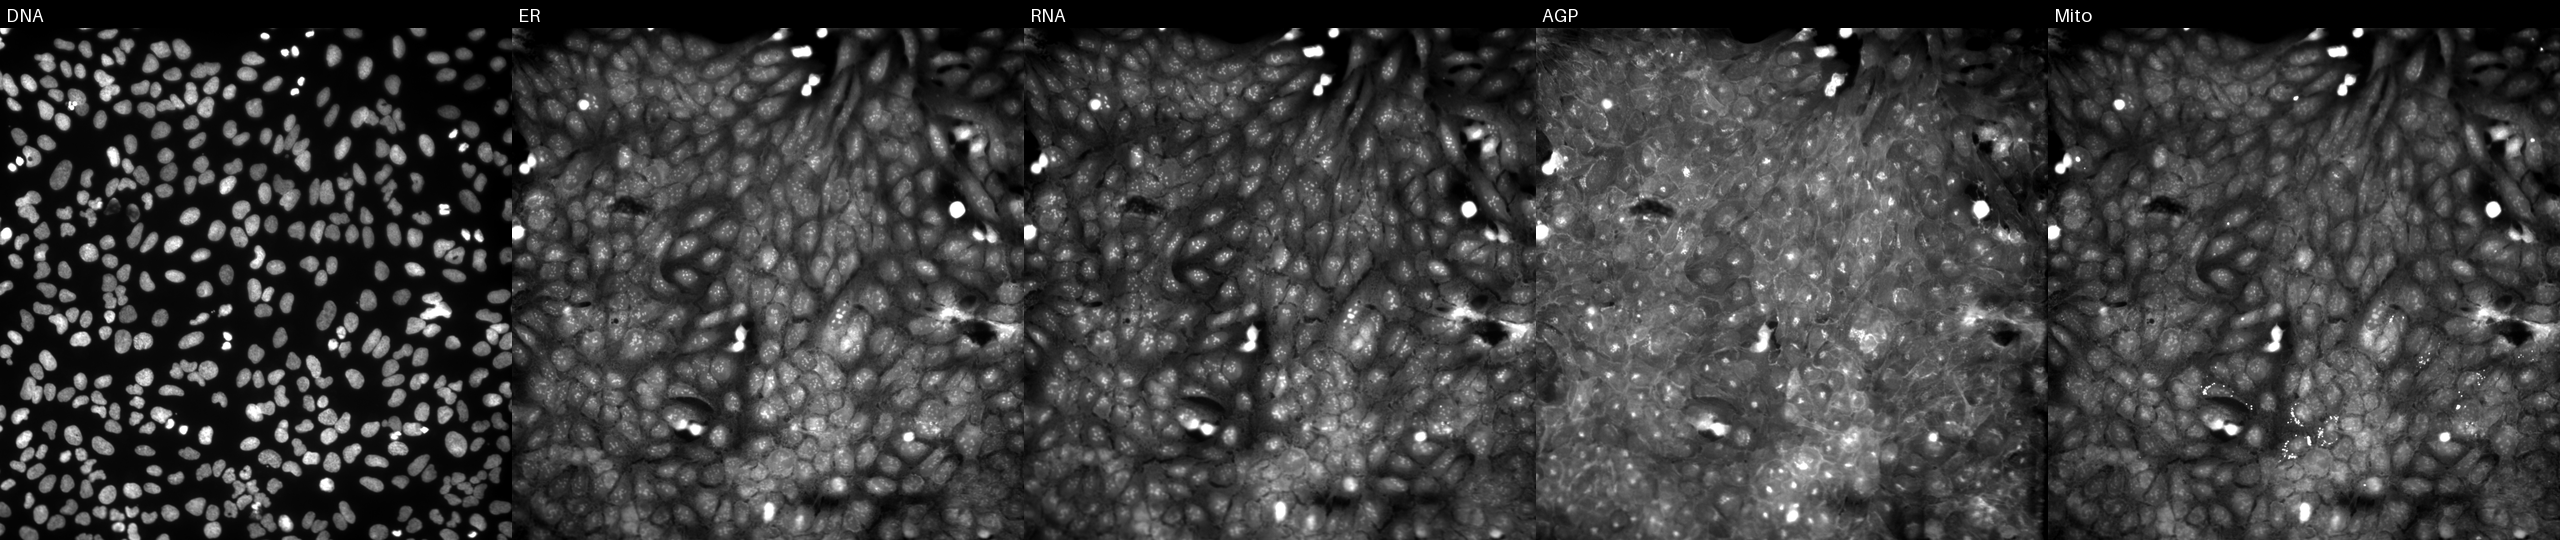
From left to right: DNA, ER, RNA, AGP, and Mito. U2OS osteosarcoma cells treated with a small-molecule compound (InChIKey HZWHUQKGQYSEOR-UHFFFAOYSA-N) [SMILES: COc1ccc(-c2nnc(SCC(=O)OC(C)C)o2)cc1] (JUMP id JCP2022_033708). Cell Painting assay, JUMP-CP dataset. Source 9, plate GR00003382, well AD15.